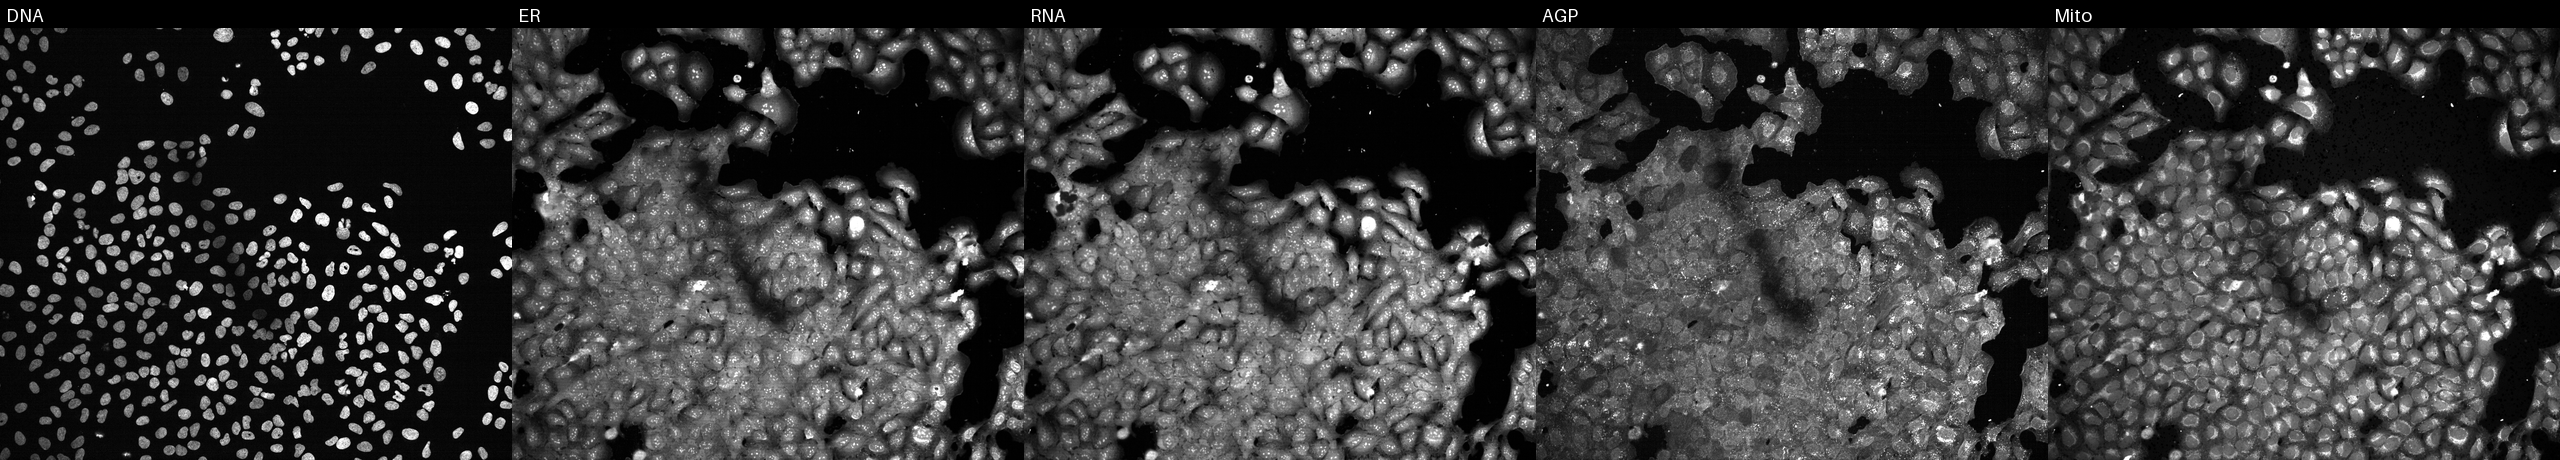
Five-channel Cell Painting image of U2OS cells exposed to the positive-control compound NVS-PAK1-1 (JUMP id JCP2022_064022). Channels (left→right): Hoechst 33342, concanavalin A, SYTO 14, phalloidin and WGA, MitoTracker. Source 13, plate CP-CC9-R1-02, well N01.